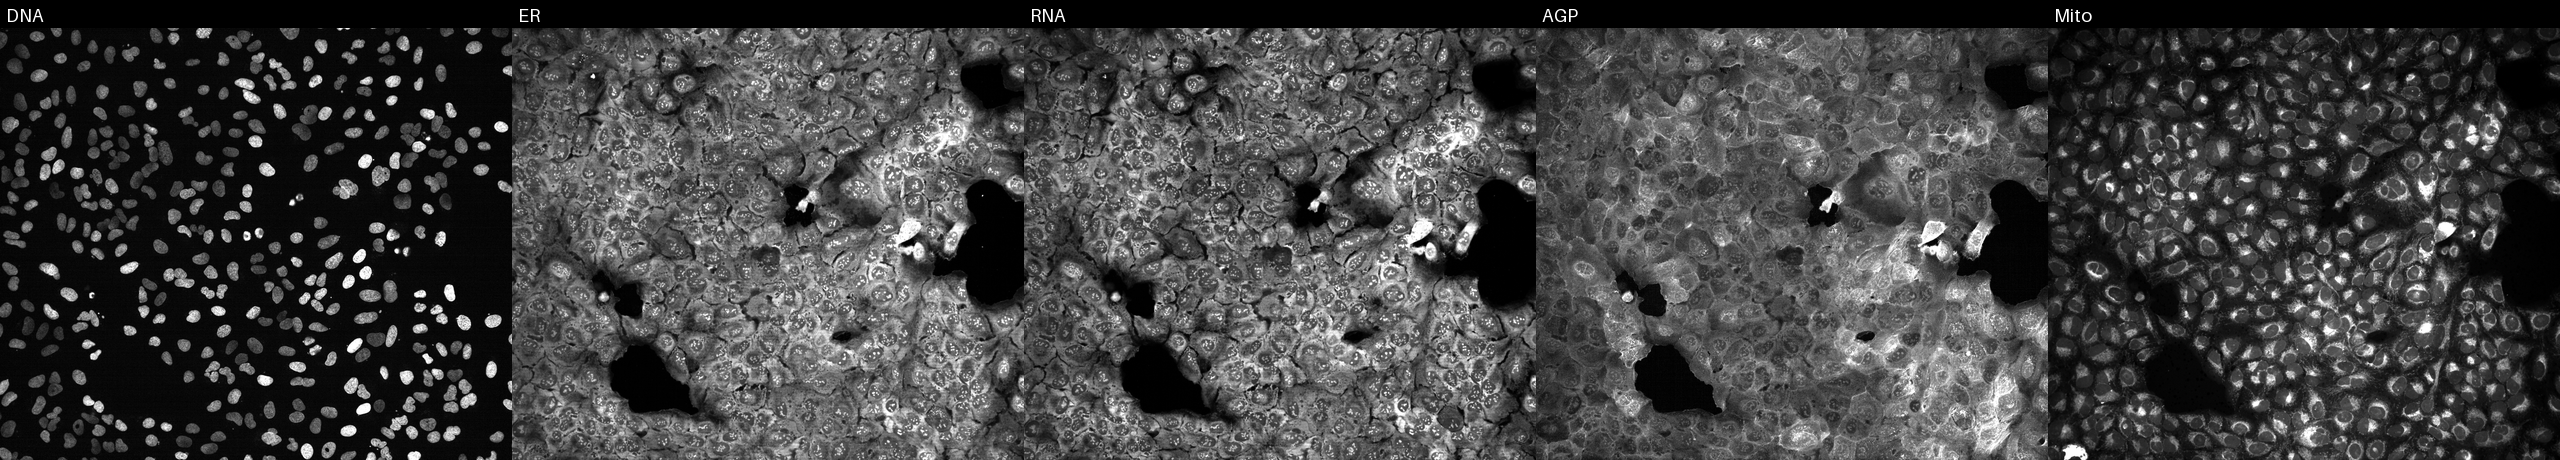
U2OS cells, Cell Painting assay, CRISPR-edited to disrupt MOGAT1. The five panels, left to right, show DNA (nuclei); ER (endoplasmic reticulum); RNA (nucleoli and cytoplasmic RNA); AGP (actin cytoskeleton, Golgi, and plasma membrane); Mito (mitochondria). Each panel is percentile-stretched 16-bit fluorescence.